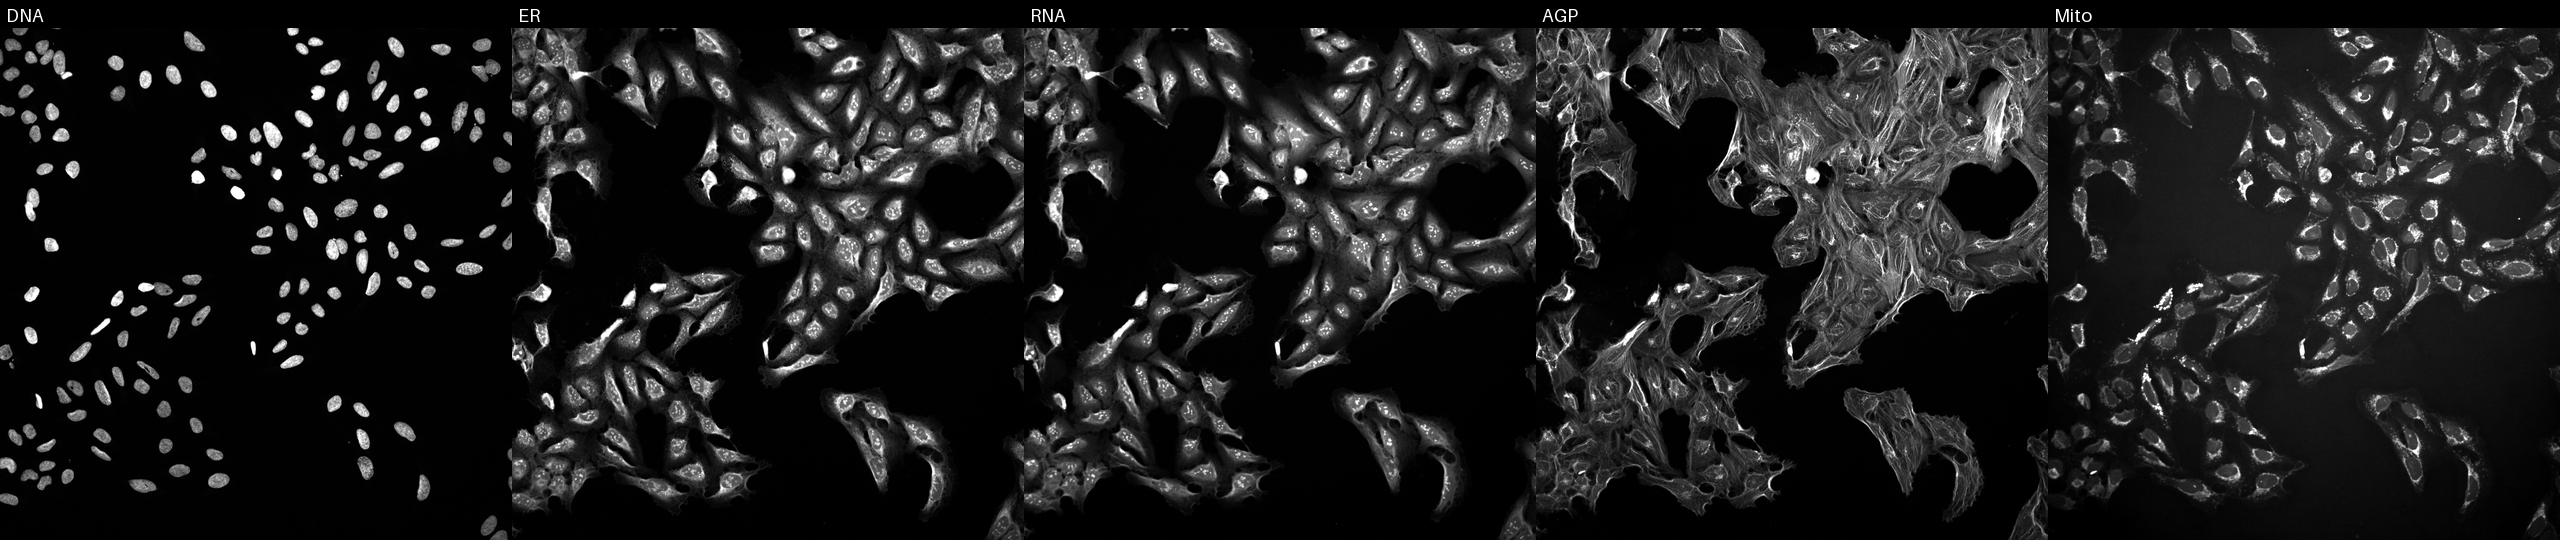
From left to right: DNA (nuclei); ER (endoplasmic reticulum); RNA (nucleoli and cytoplasmic RNA); AGP (actin cytoskeleton, Golgi, and plasma membrane); Mito (mitochondria). U2OS osteosarcoma cells perturbed with a small-molecule compound (InChIKey NCEXYHBECQHGNR-UHFFFAOYSA-N) [SMILES: O=C(O)c1cc(N=Nc2ccc(S(=O)(=O)N=c3cccc[nH]3)cc2)ccc1O]. Cell Painting assay, JUMP-CP dataset. Source 10, plate Dest210727-153003, well C04.